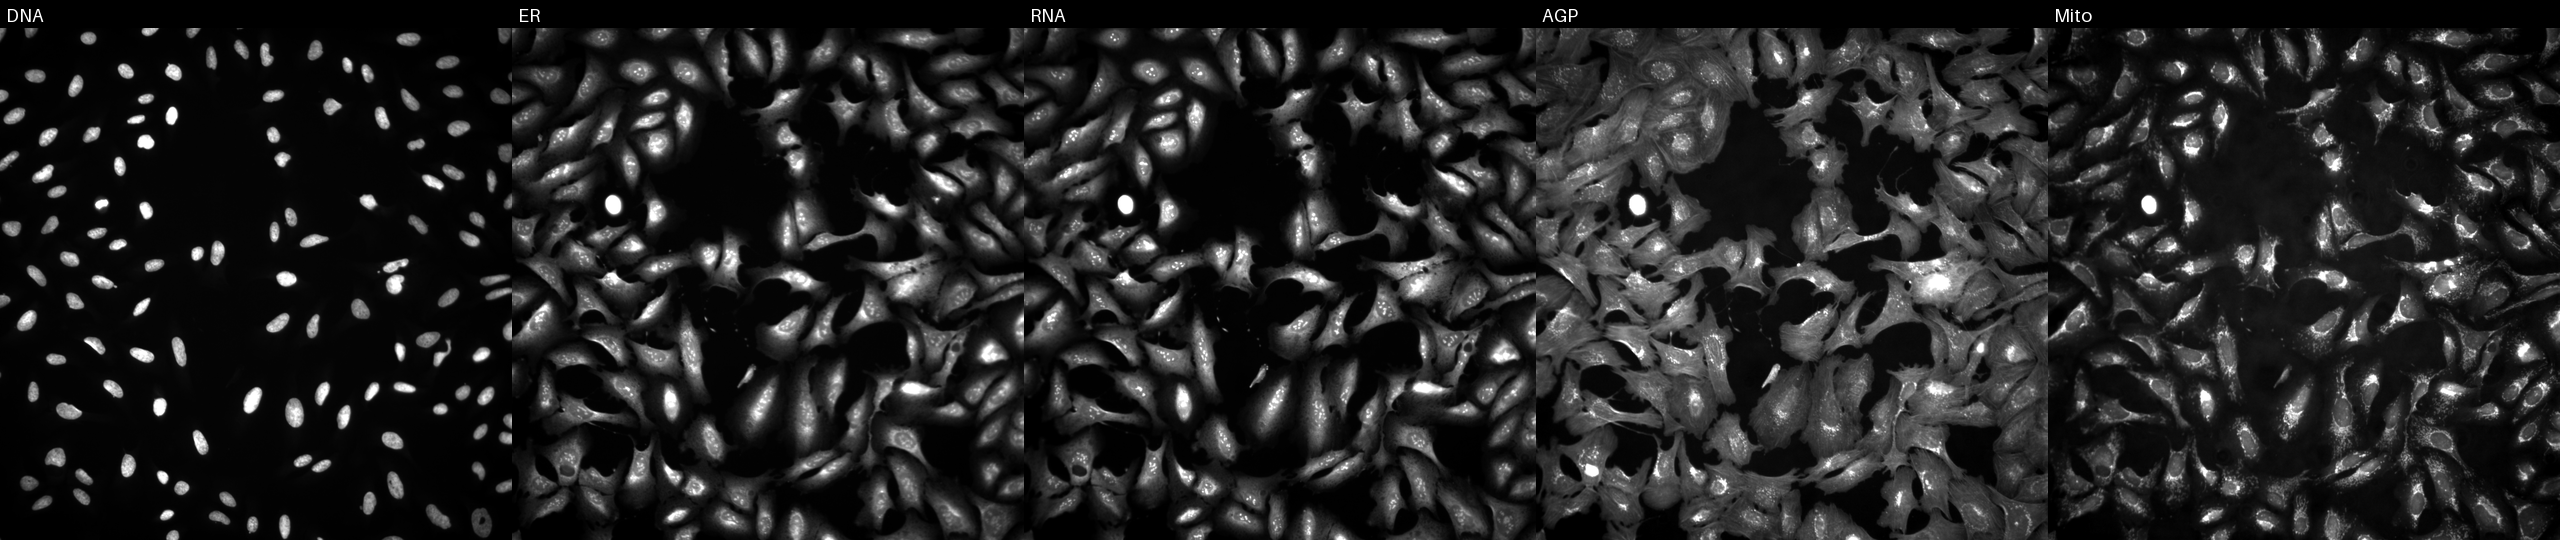
JUMP Cell Painting — ORF plate. U2OS cells expressing LUCIFERASE (ORF negative control). The five panels, left to right, show DNA (nuclei); ER (endoplasmic reticulum); RNA (nucleoli and cytoplasmic RNA); AGP (actin cytoskeleton, Golgi, and plasma membrane); Mito (mitochondria).